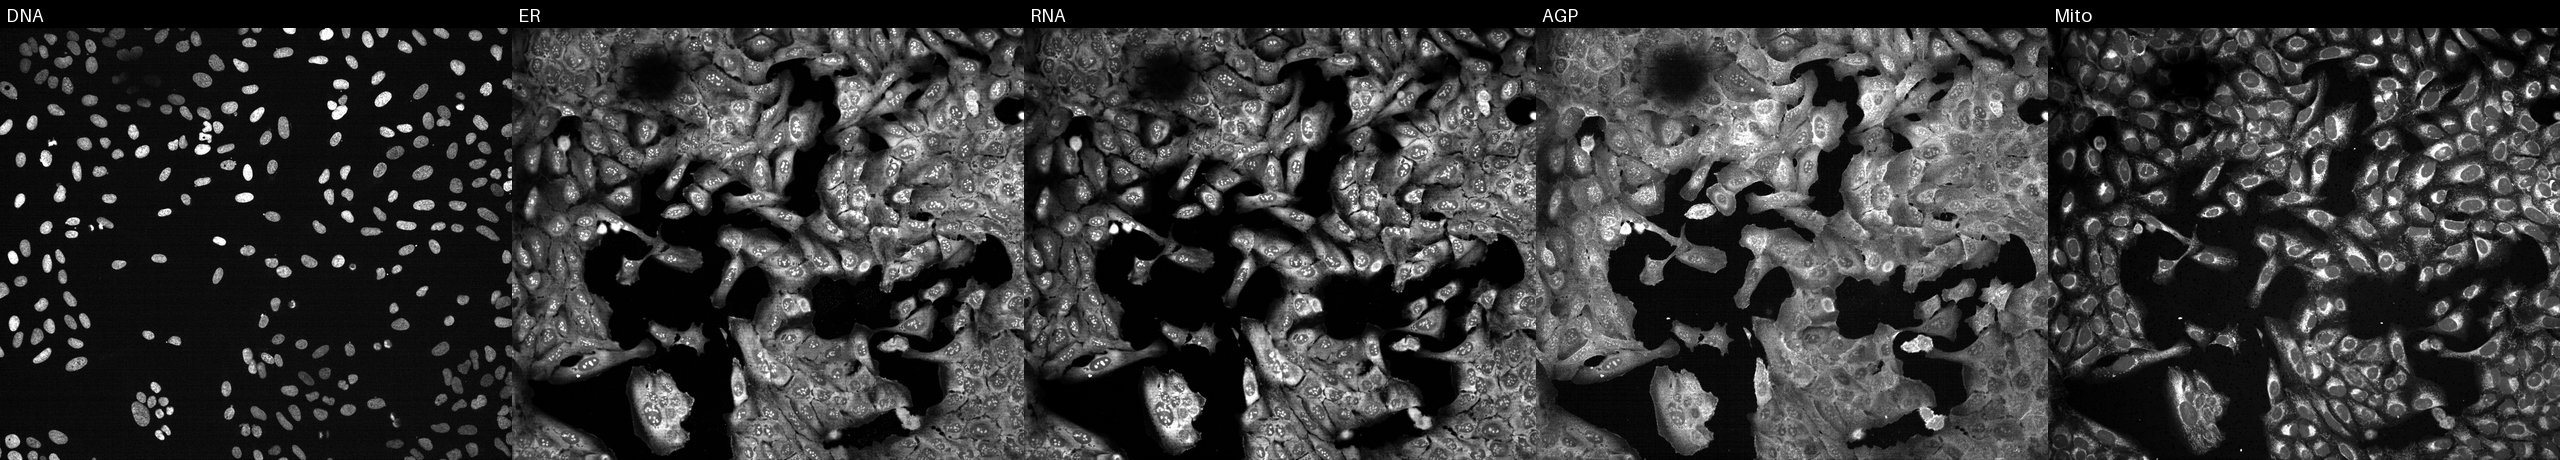
JUMP Cell Painting — CRISPR plate. U2OS cells CRISPR-edited to disrupt AQP3 (JUMP id JCP2022_800541). From left to right: DNA (nuclei); ER (endoplasmic reticulum); RNA (nucleoli and cytoplasmic RNA); AGP (actin cytoskeleton, Golgi, and plasma membrane); Mito (mitochondria).